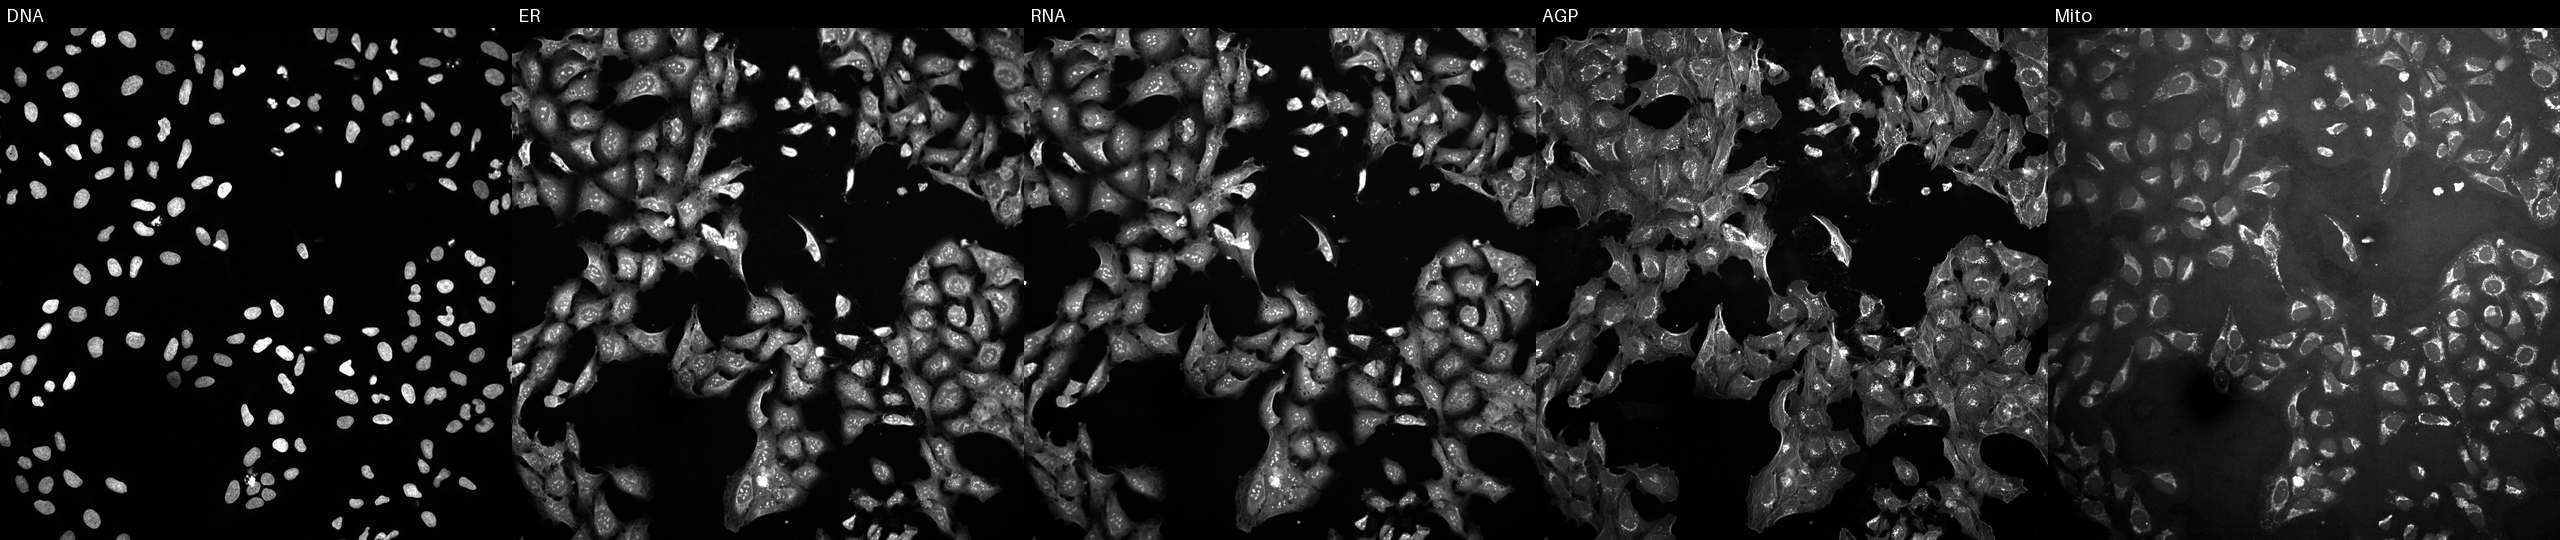
JUMP Cell Painting — COMPOUND plate. U2OS cells exposed to the positive-control compound NVS-PAK1-1. The five panels, left to right, show DNA (nuclei); ER (endoplasmic reticulum); RNA (nucleoli and cytoplasmic RNA); AGP (actin cytoskeleton, Golgi, and plasma membrane); Mito (mitochondria).